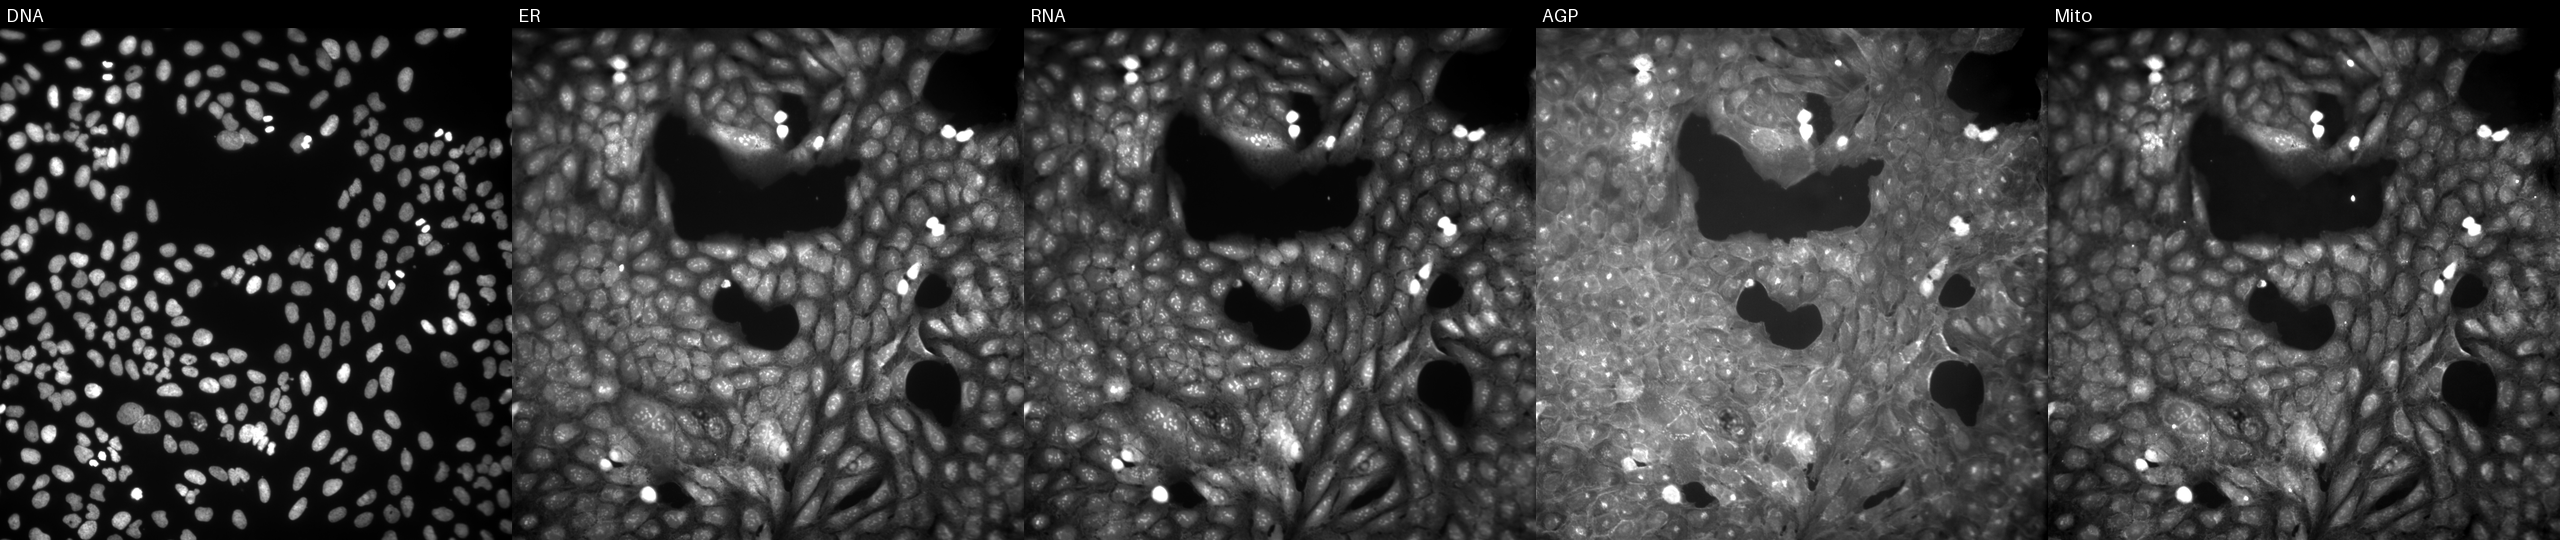
U2OS cells, Cell Painting assay, exposed to a small-molecule compound (InChIKey UICJHFCWRLKNQU-UHFFFAOYSA-N). Panels show, left to right, Hoechst 33342, concanavalin A, SYTO 14, phalloidin and WGA, MitoTracker. Each panel is percentile-stretched 16-bit fluorescence.